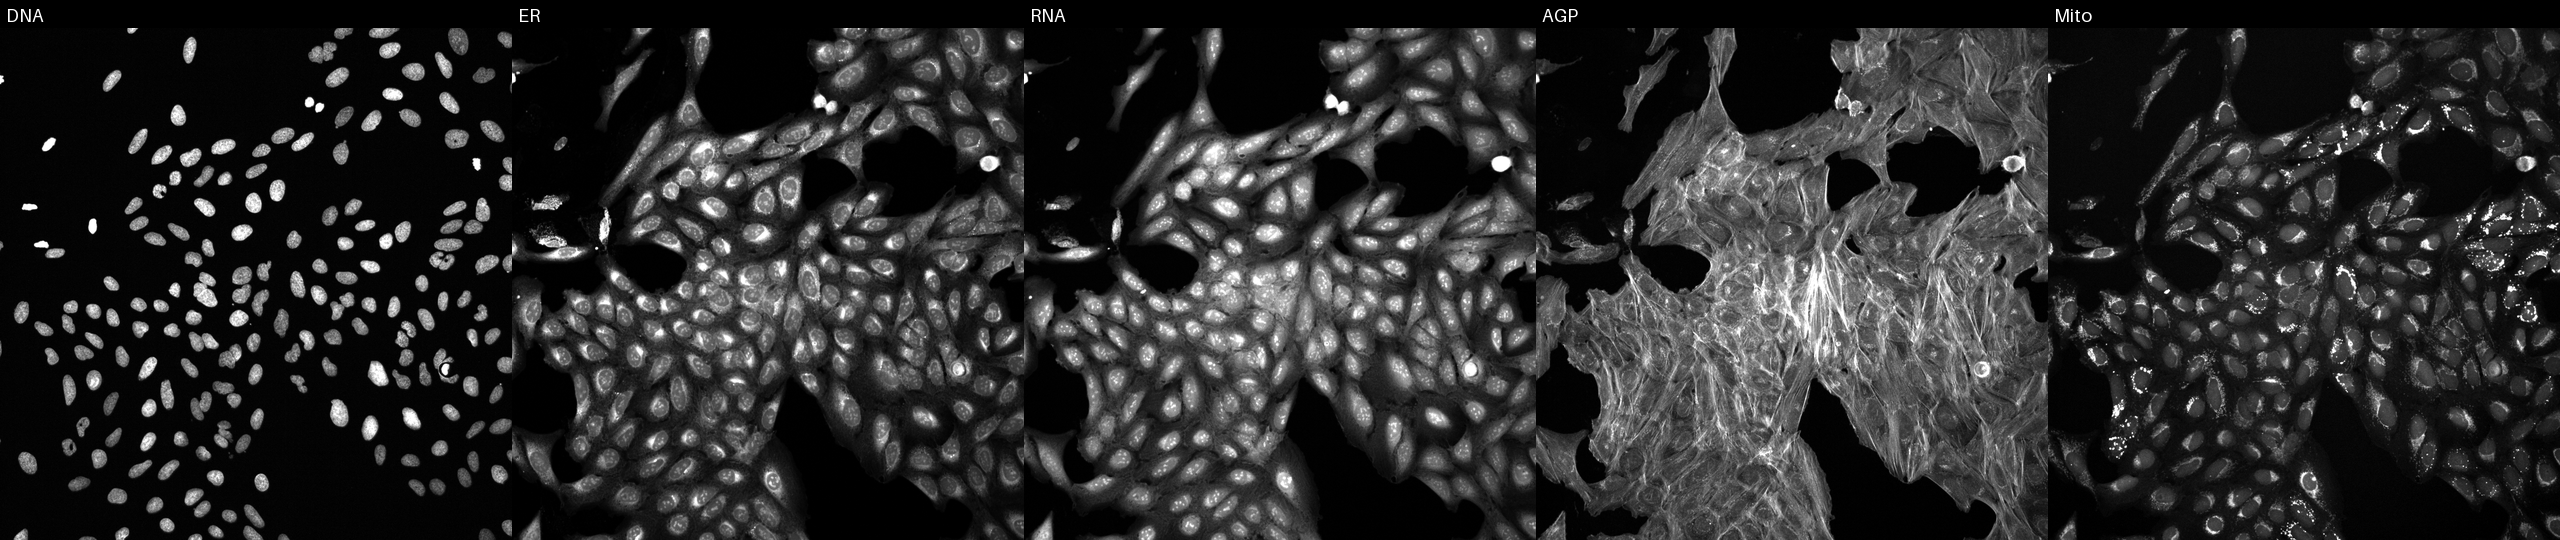
Five-channel Cell Painting image of U2OS cells treated with DMSO vehicle only (negative control) (JUMP id JCP2022_033924). From left to right: Hoechst 33342, concanavalin A, SYTO 14, phalloidin and WGA, MitoTracker. Source 6, plate 110000293081, well M10.